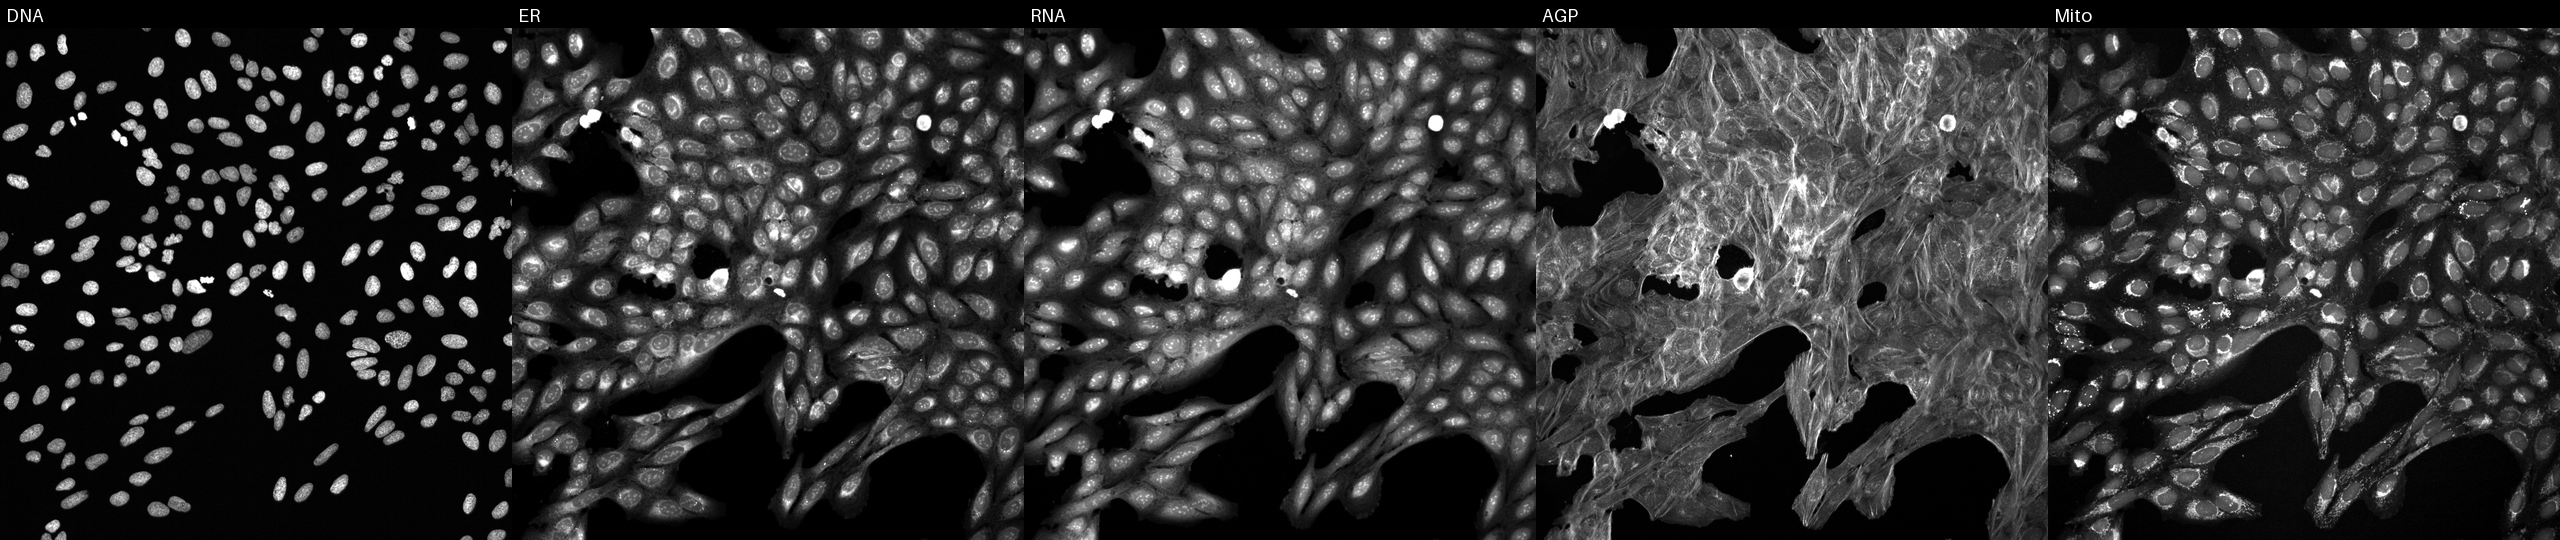
This image strip shows the five Cell Painting channels for a single field of U2OS cells treated with DMSO vehicle only (negative control) (JUMP id JCP2022_033924). Panels show, left to right, DNA (nuclei); ER (endoplasmic reticulum); RNA (nucleoli and cytoplasmic RNA); AGP (actin cytoskeleton, Golgi, and plasma membrane); Mito (mitochondria).